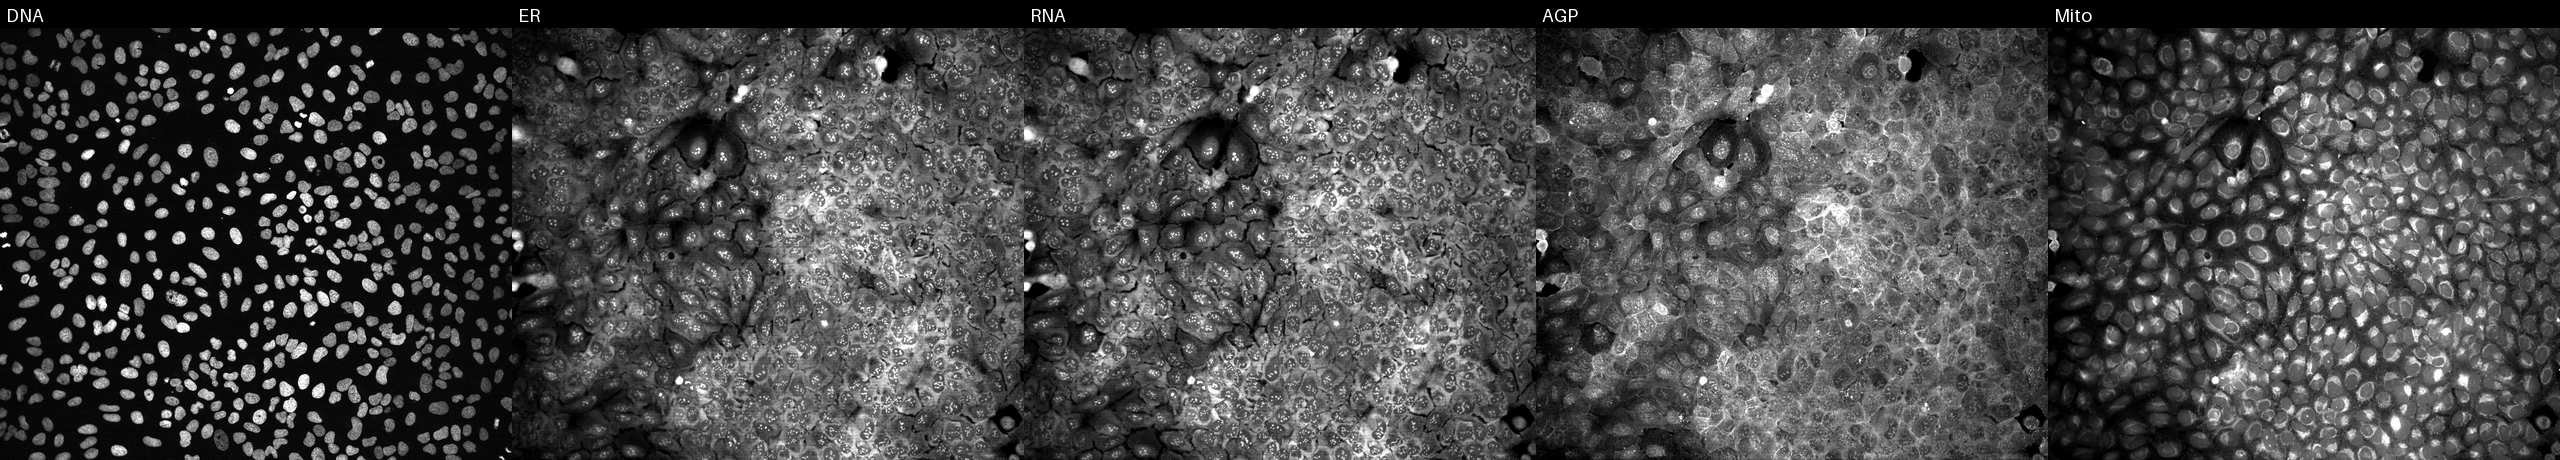
U2OS cells, Cell Painting assay, with a non-targeting CRISPR guide (negative control). The five panels, left to right, show DNA (nuclei); ER (endoplasmic reticulum); RNA (nucleoli and cytoplasmic RNA); AGP (actin cytoskeleton, Golgi, and plasma membrane); Mito (mitochondria). Each panel is percentile-stretched 16-bit fluorescence. Source 13, plate CP-CC9-R5-01, well F23.